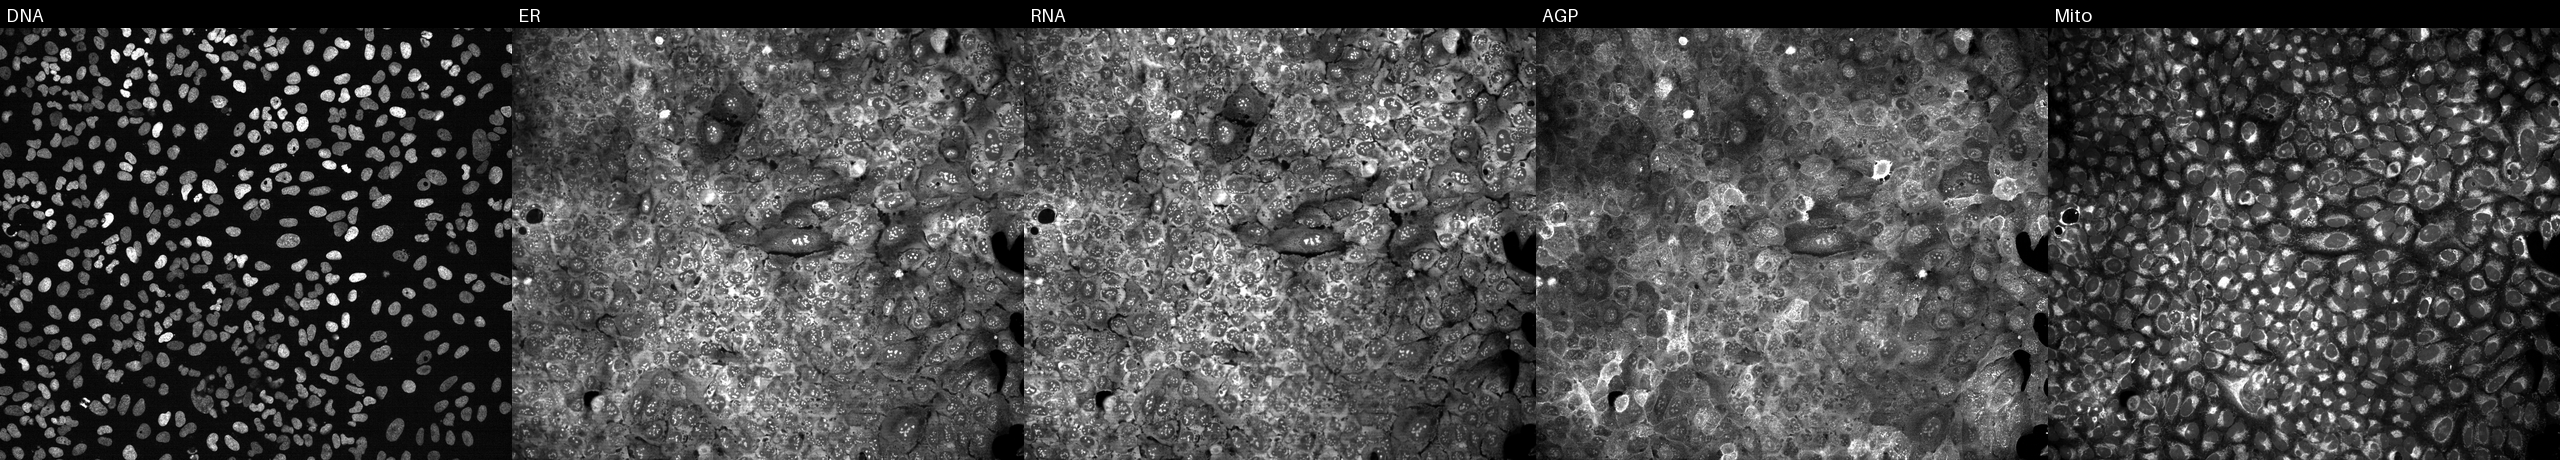
Panels show, left to right, DNA (nuclei); ER (endoplasmic reticulum); RNA (nucleoli and cytoplasmic RNA); AGP (actin cytoskeleton, Golgi, and plasma membrane); Mito (mitochondria). U2OS osteosarcoma cells CRISPR-edited to disrupt SLC44A2 (JUMP id JCP2022_806541). Cell Painting assay, JUMP-CP dataset. Source 13, plate CP-CC9-R4-04, well L18.